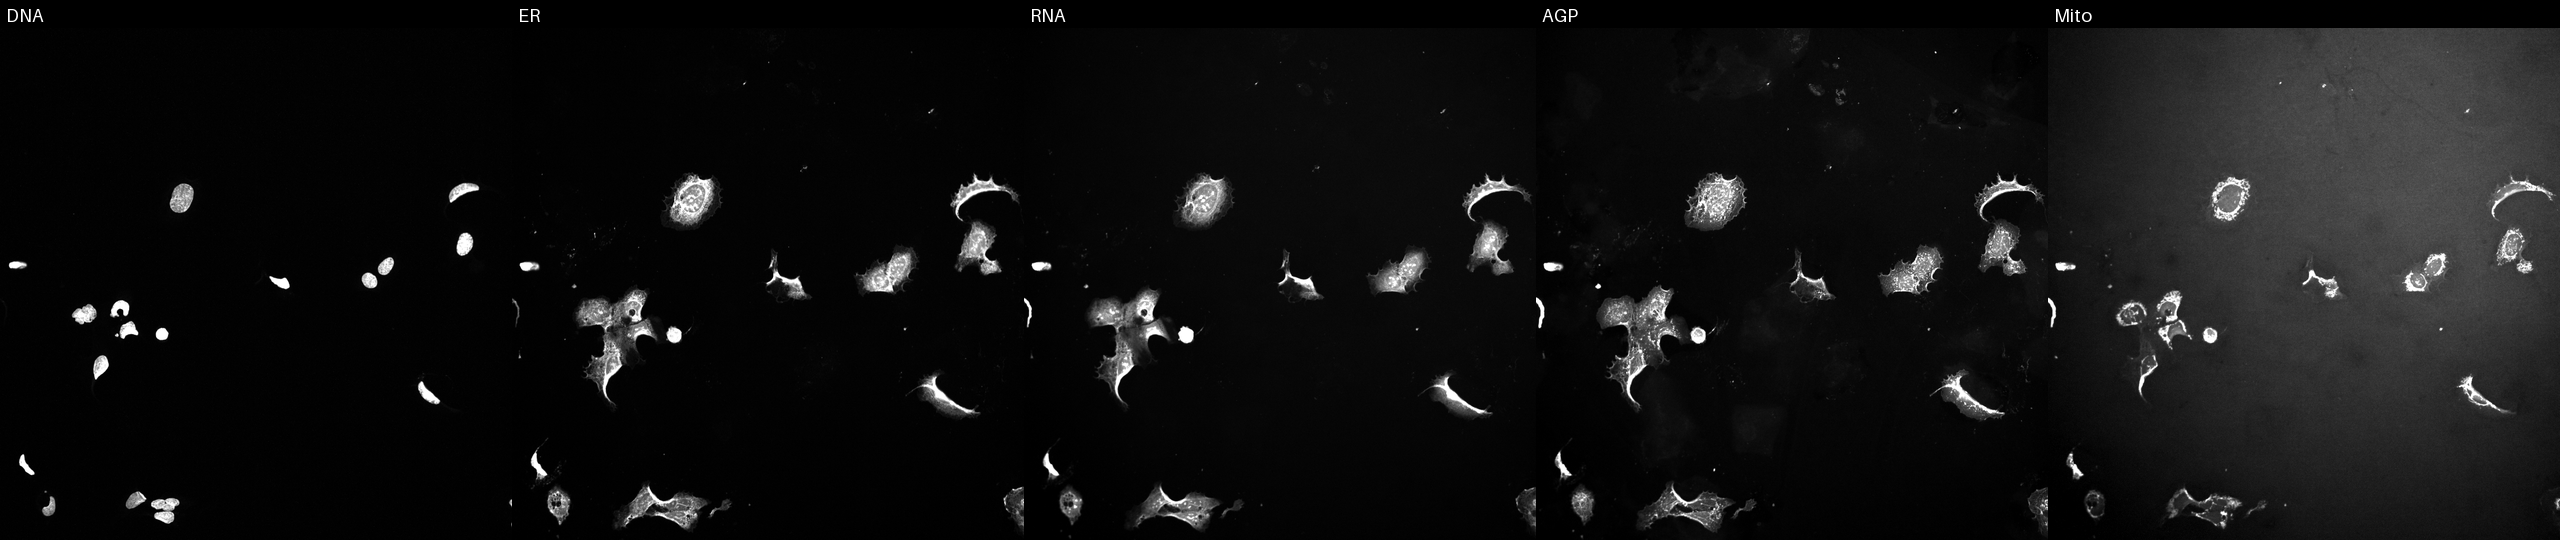
This image strip shows the five Cell Painting channels for a single field of U2OS cells treated with a small-molecule compound (InChIKey CWHUFRVAEUJCEF-UHFFFAOYSA-N) (JUMP id JCP2022_013856). Panels show, left to right, Hoechst 33342, concanavalin A, SYTO 14, phalloidin and WGA, MitoTracker.